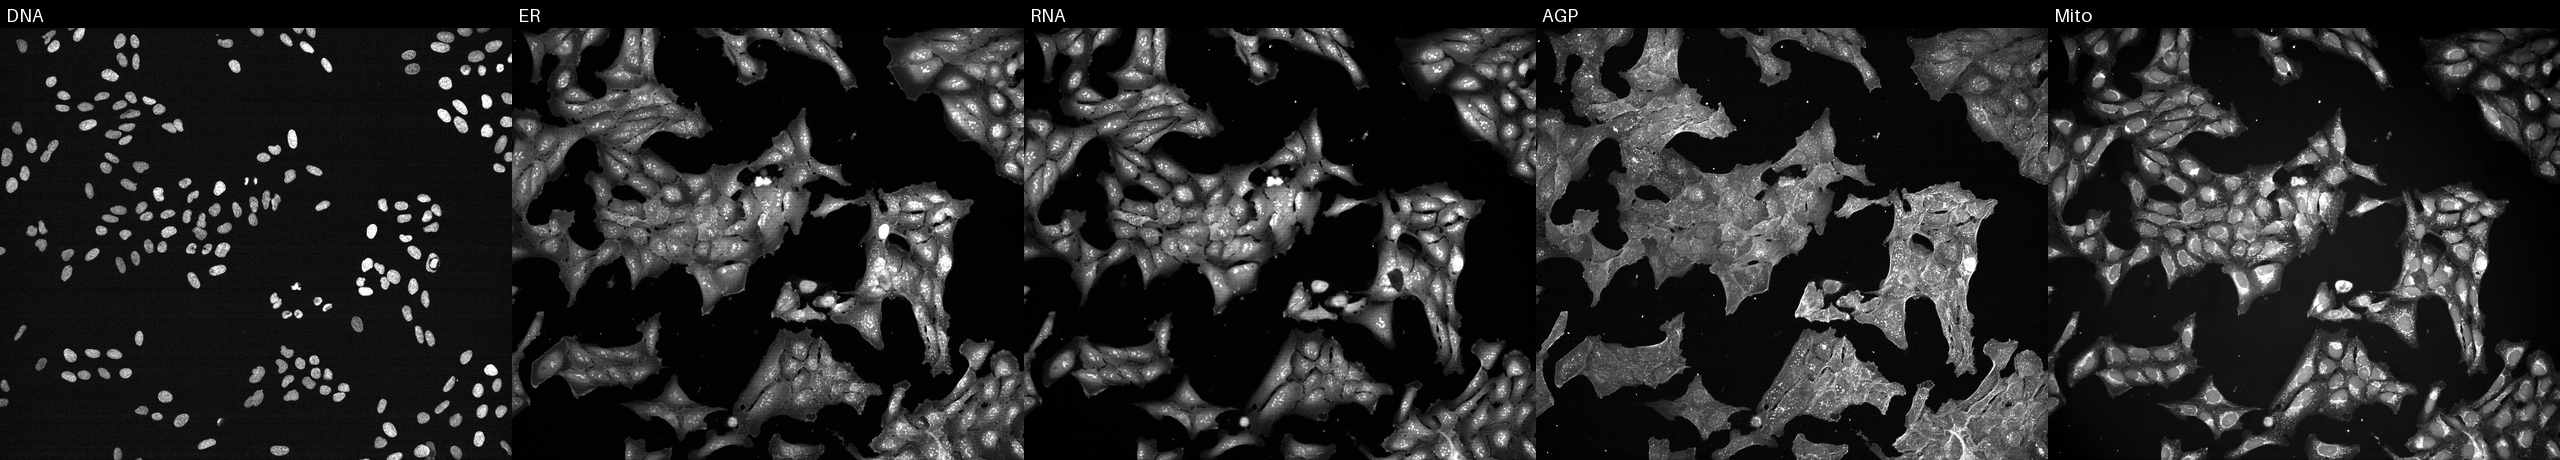
Five-channel Cell Painting image of U2OS cells exposed to the positive-control compound dexamethasone. Panels show, left to right, DNA (nuclei); ER (endoplasmic reticulum); RNA (nucleoli and cytoplasmic RNA); AGP (actin cytoskeleton, Golgi, and plasma membrane); Mito (mitochondria). Source 7, plate CP2-SC1-25, well K02.